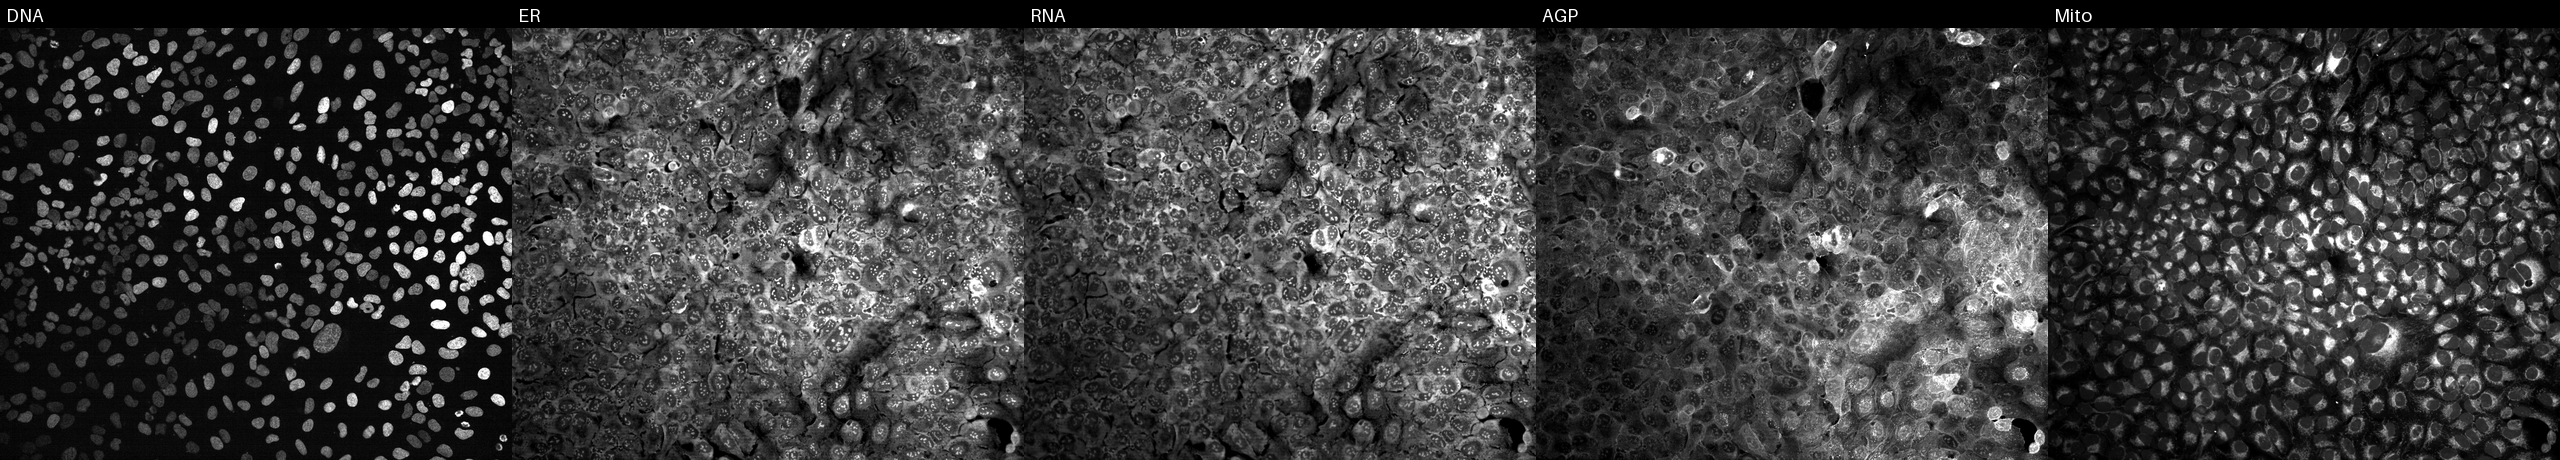
This image strip shows the five Cell Painting channels for a single field of U2OS cells following CRISPR knockout of PRODH (JUMP id JCP2022_805554). From left to right: DNA (nuclei); ER (endoplasmic reticulum); RNA (nucleoli and cytoplasmic RNA); AGP (actin cytoskeleton, Golgi, and plasma membrane); Mito (mitochondria).